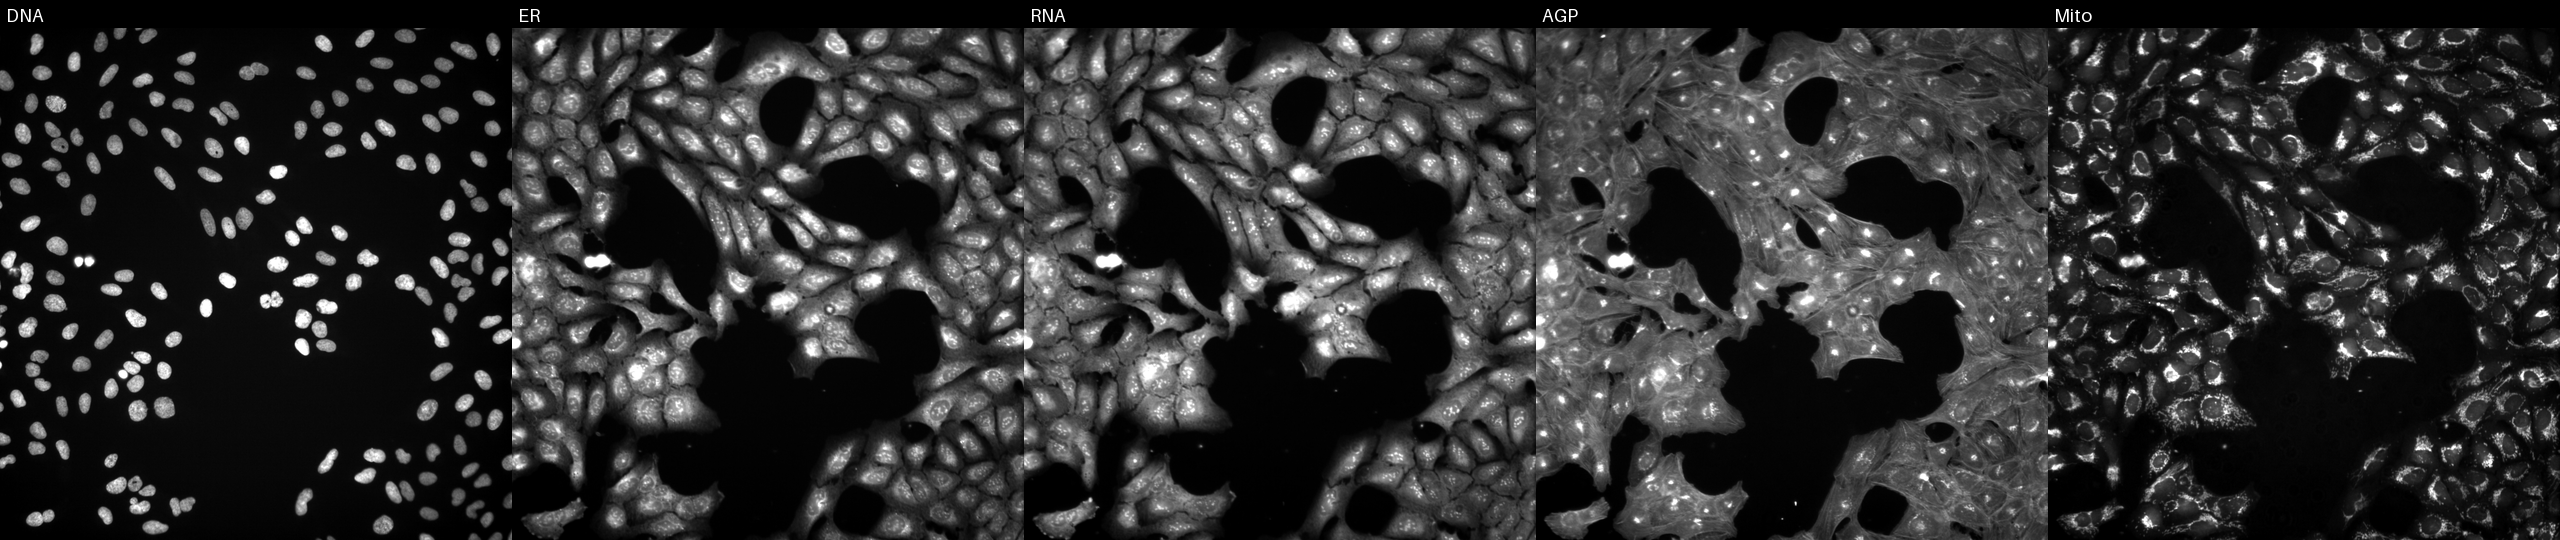
Five-channel Cell Painting image of U2OS cells treated with a small-molecule compound (InChIKey UHBGEPIIEYZMEG-UHFFFAOYSA-N) (JUMP id JCP2022_089193). The five panels, left to right, show DNA (nuclei); ER (endoplasmic reticulum); RNA (nucleoli and cytoplasmic RNA); AGP (actin cytoskeleton, Golgi, and plasma membrane); Mito (mitochondria). Source 3, plate BR5867a3, well E07.